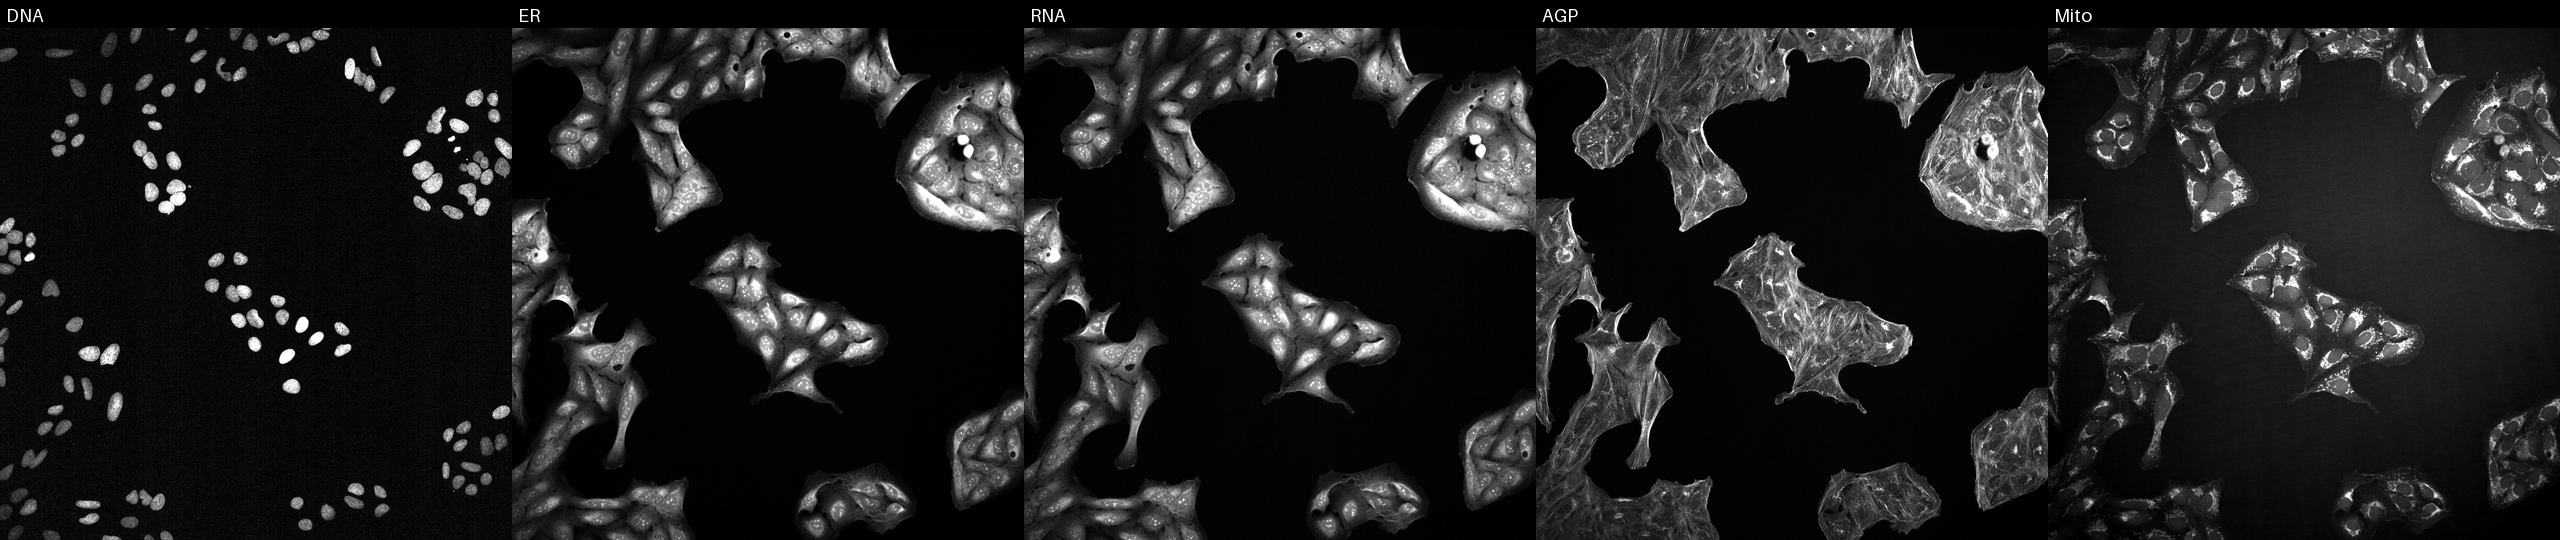
Five-channel Cell Painting image of U2OS cells exposed to a small-molecule compound (InChIKey XRKYMMUGXMWDAO-UHFFFAOYSA-N). Panels show, left to right, DNA (nuclei); ER (endoplasmic reticulum); RNA (nucleoli and cytoplasmic RNA); AGP (actin cytoskeleton, Golgi, and plasma membrane); Mito (mitochondria).